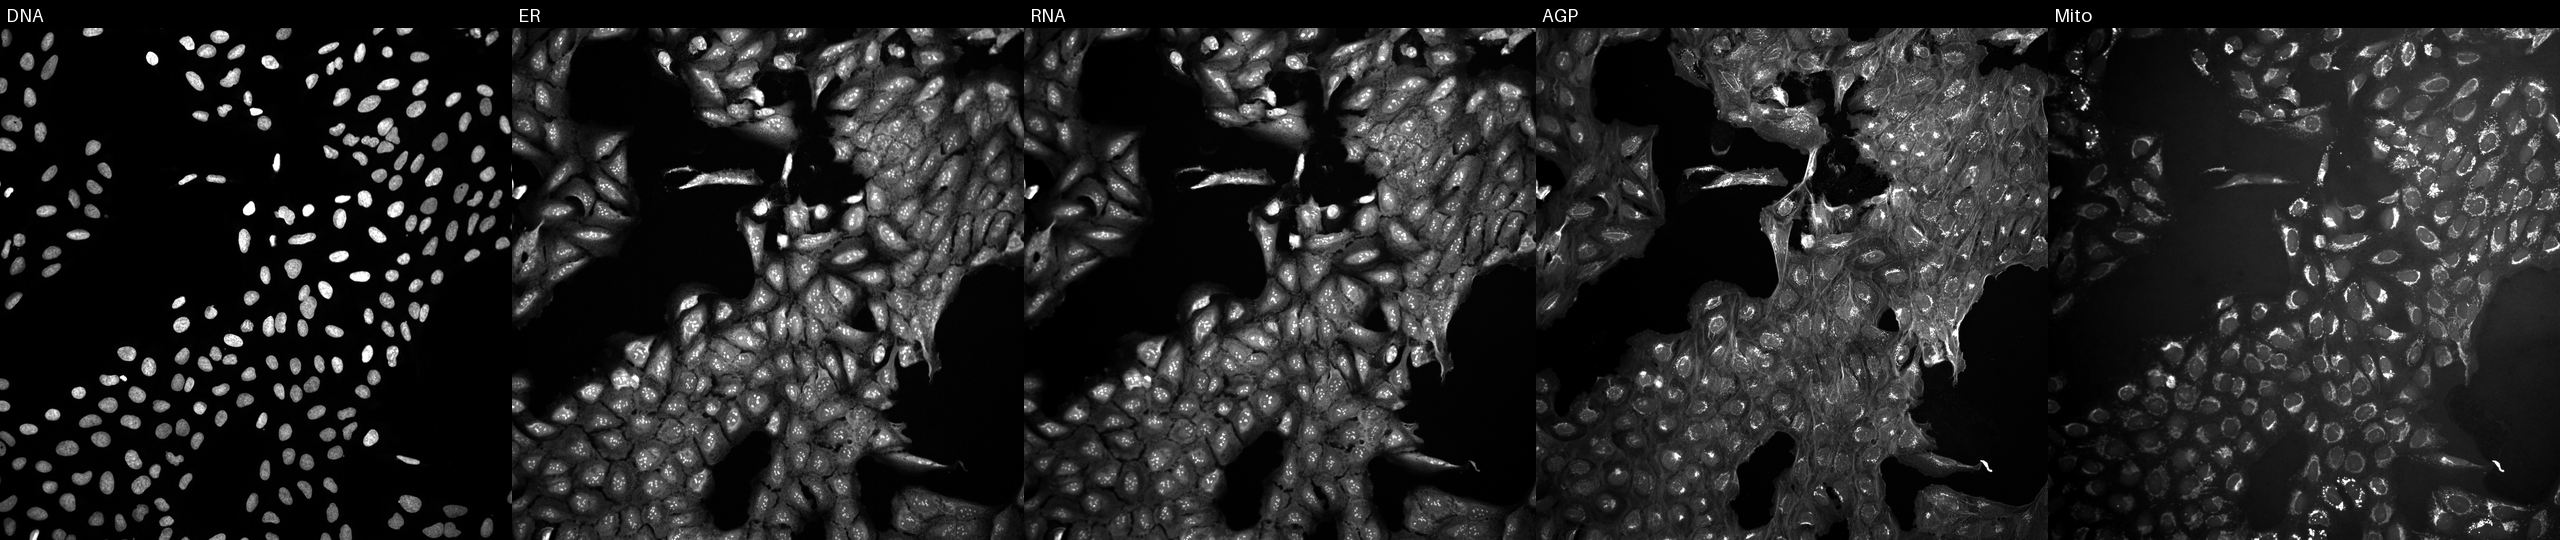
Panels show, left to right, Hoechst 33342, concanavalin A, SYTO 14, phalloidin and WGA, MitoTracker. U2OS osteosarcoma cells exposed to a small-molecule compound (InChIKey ZBFHGLJUDXXMOM-UHFFFAOYSA-N). Cell Painting assay, JUMP-CP dataset. Source 10, plate Dest210531-152149, well D21.